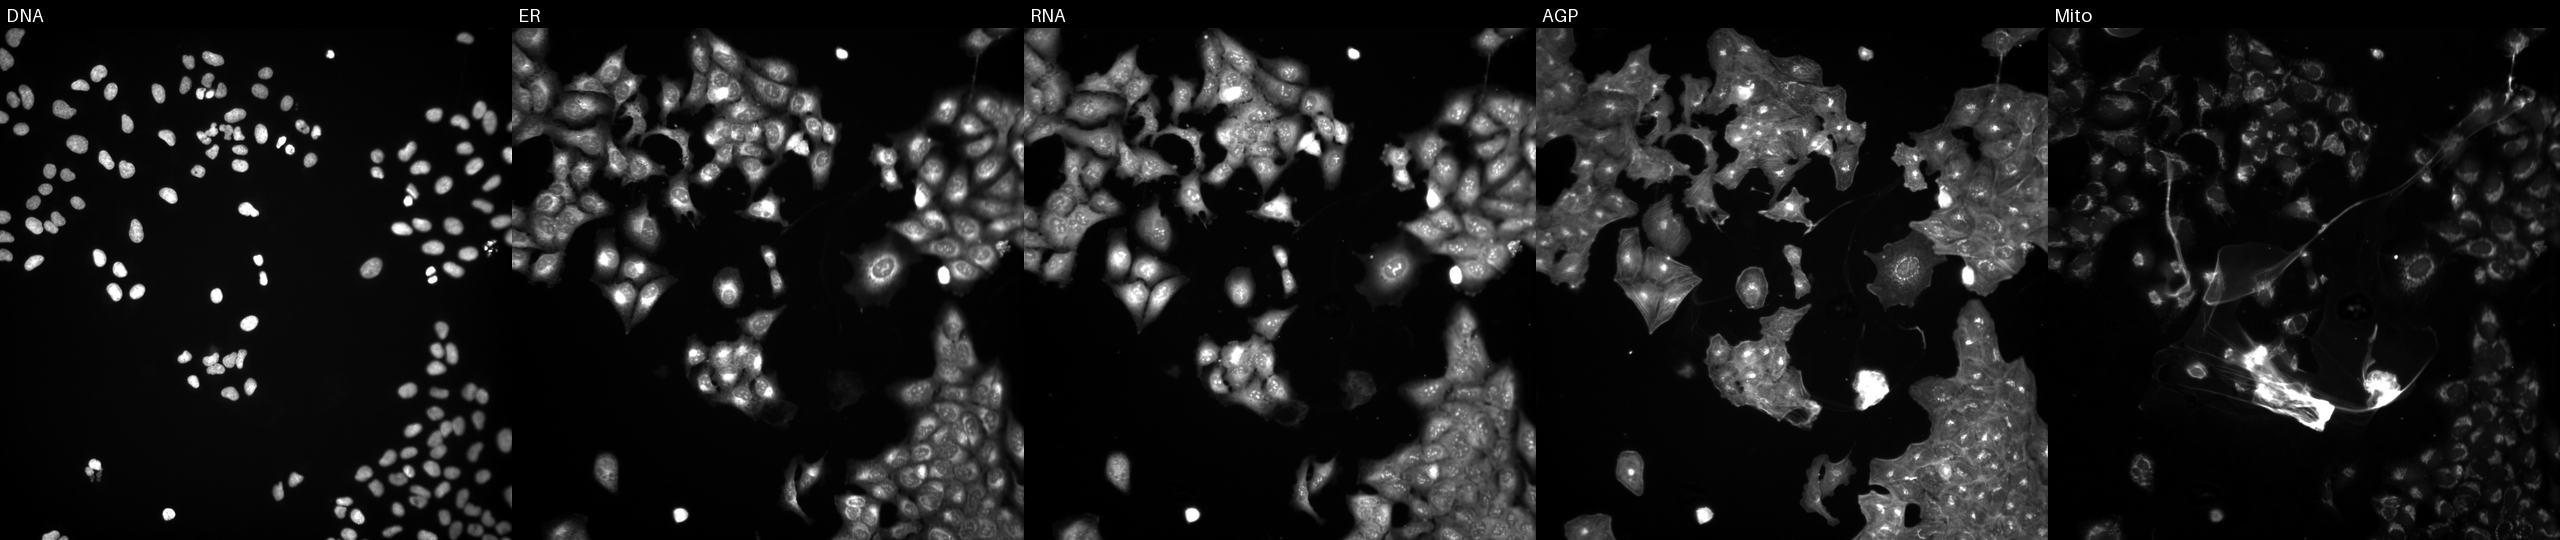
Five-channel Cell Painting image of U2OS cells exposed to the positive-control compound NVS-PAK1-1 (JUMP id JCP2022_064022). Channels (left→right): DNA, ER, RNA, AGP, and Mito.